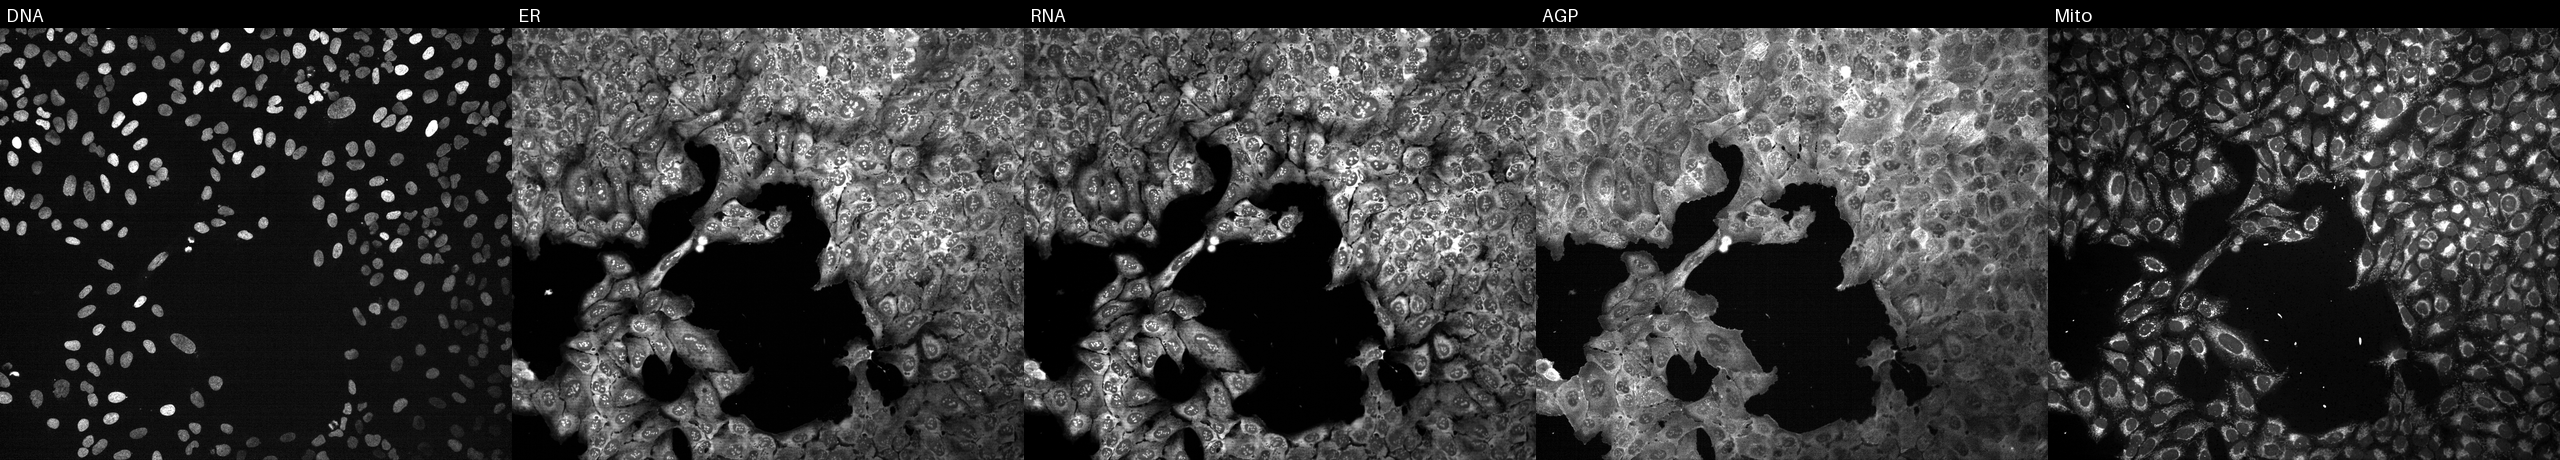
U2OS cells, Cell Painting assay, CRISPR-edited to disrupt TIMP3. Panels show, left to right, Hoechst 33342, concanavalin A, SYTO 14, phalloidin and WGA, MitoTracker. Each panel is percentile-stretched 16-bit fluorescence. Source 13, plate CP-CC9-R3-01, well A19.